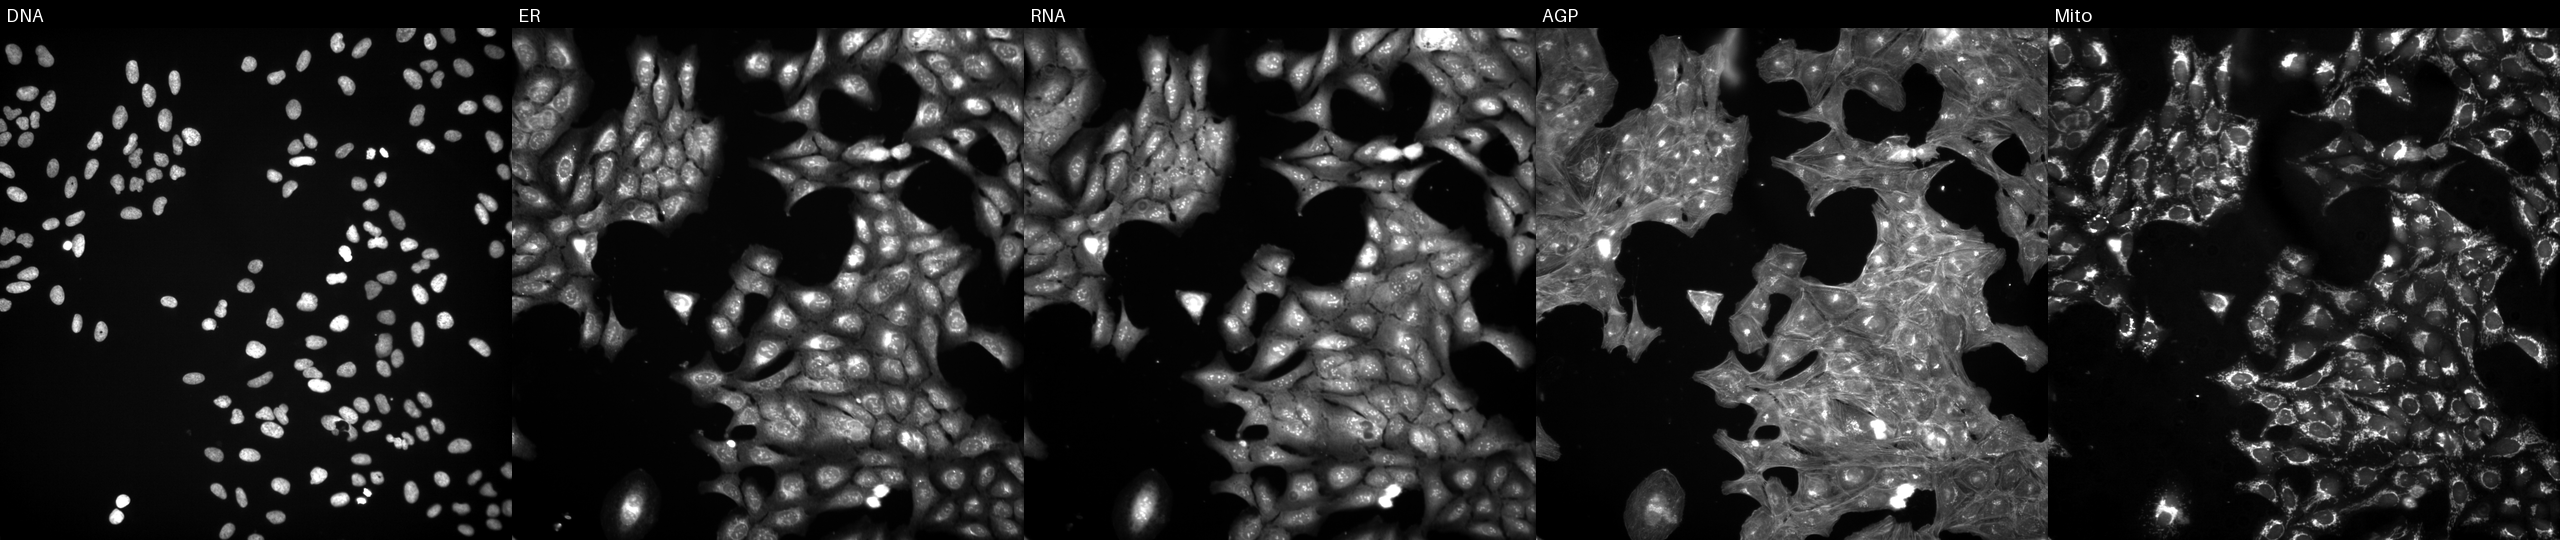
Channels (left→right): Hoechst 33342, concanavalin A, SYTO 14, phalloidin and WGA, MitoTracker. U2OS osteosarcoma cells exposed to DMSO alone as a negative control. Cell Painting assay, JUMP-CP dataset. Source 3, plate JCPQC053, well K06.